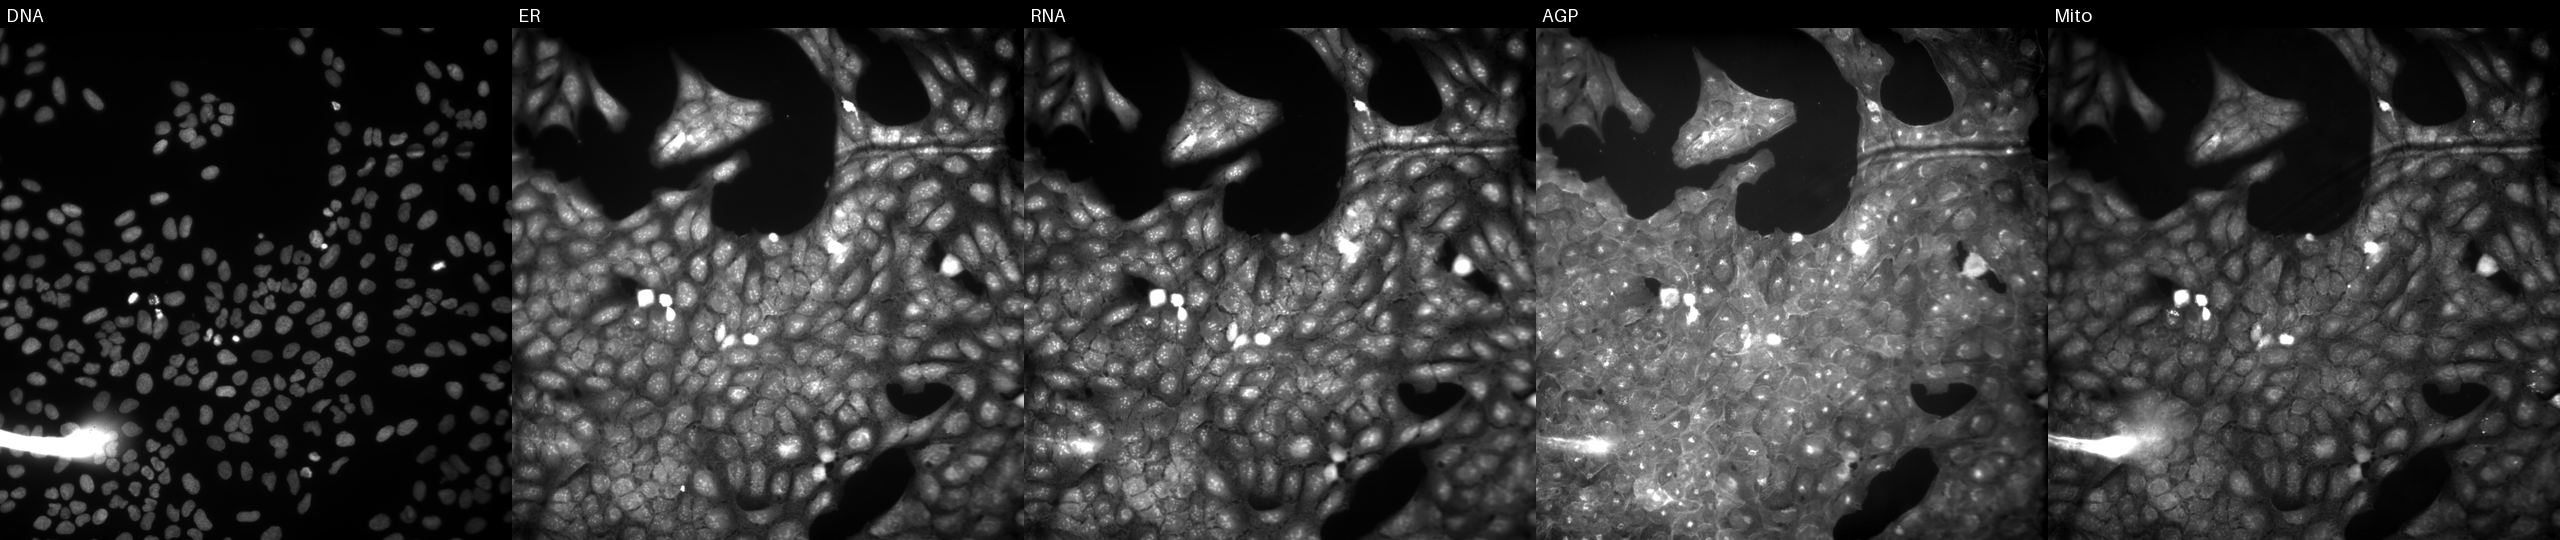
This image strip shows the five Cell Painting channels for a single field of U2OS cells treated with a small-molecule compound (JUMP id JCP2022_075205). The five panels, left to right, show DNA, ER, RNA, AGP, and Mito.